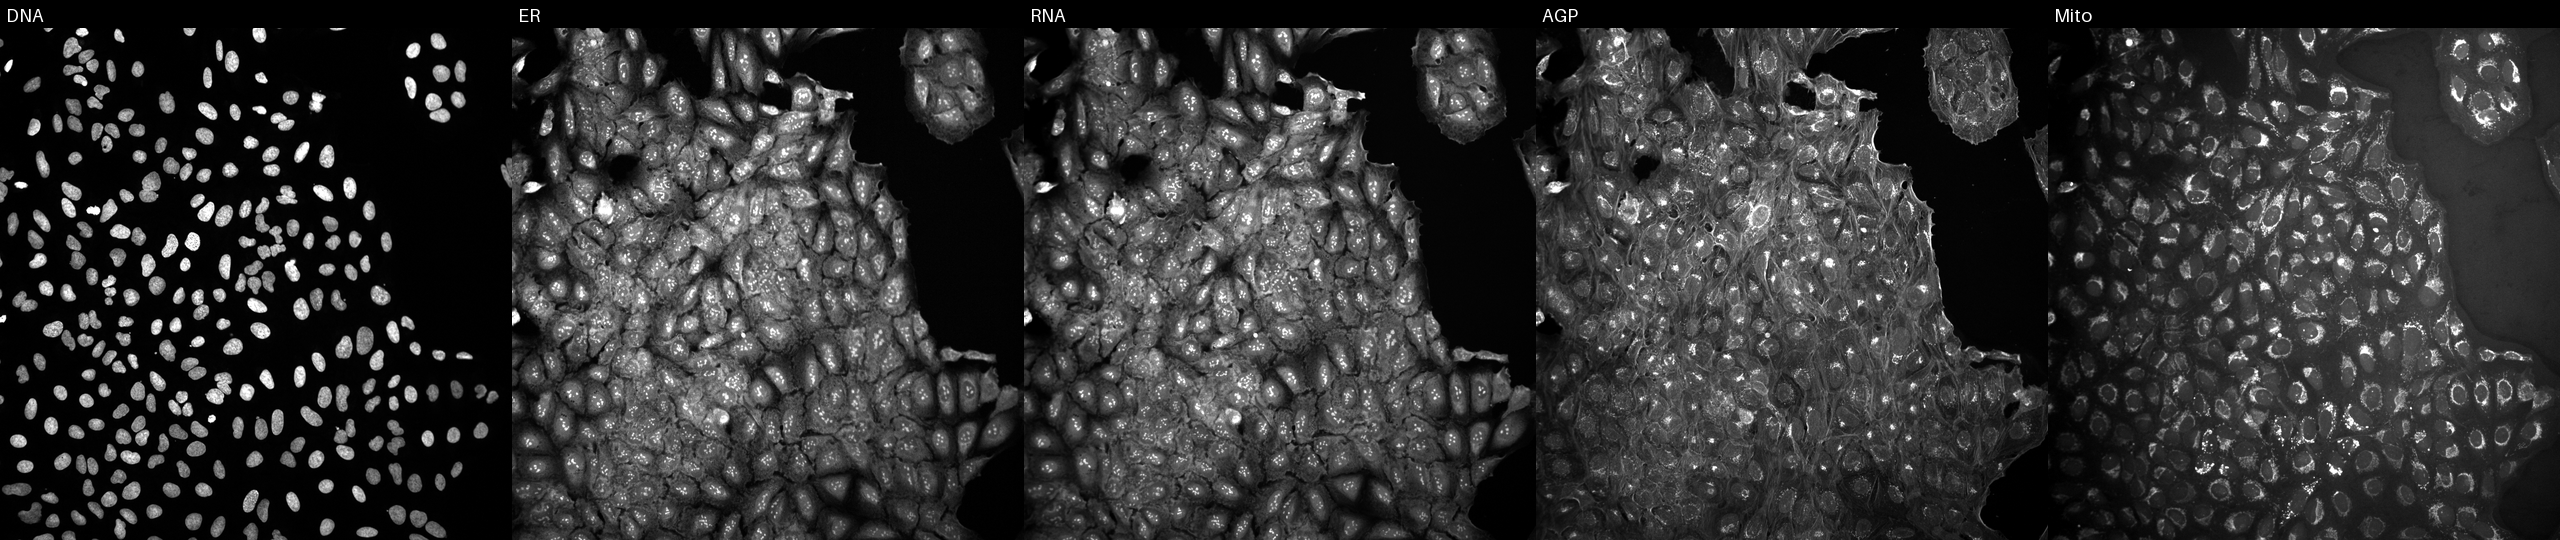
JUMP Cell Painting — COMPOUND plate. U2OS cells untreated (empty-well control) (JUMP id JCP2022_999999). The five panels, left to right, show Hoechst 33342, concanavalin A, SYTO 14, phalloidin and WGA, MitoTracker.